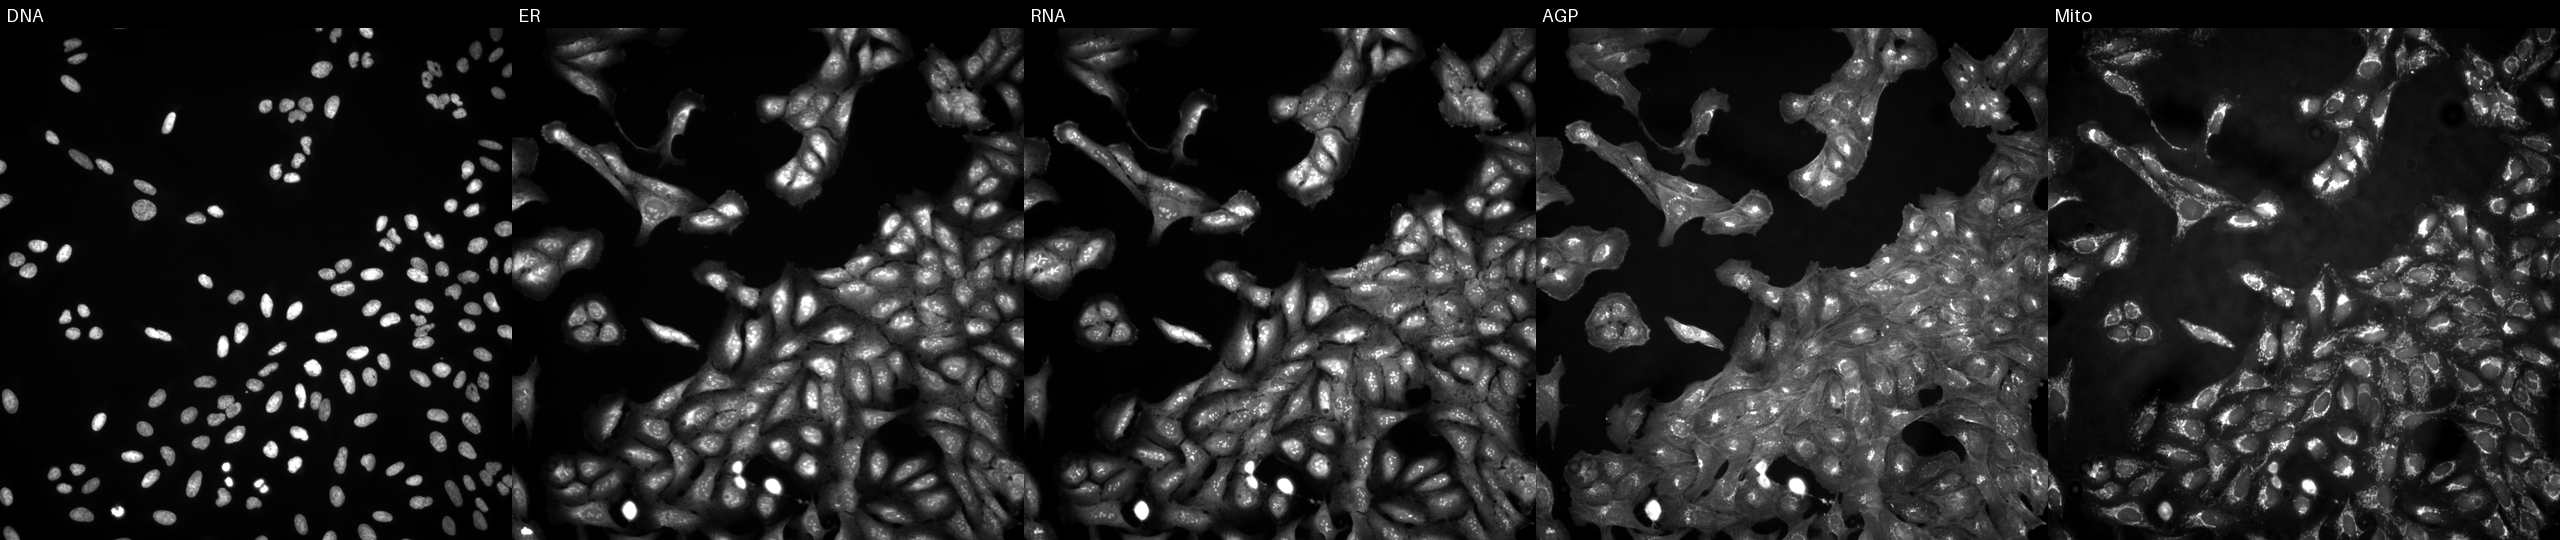
High-content fluorescence microscopy (Cell Painting). Cell line: U2OS. Perturbation: untreated (empty-well control) (JUMP id JCP2022_999999). From left to right: Hoechst 33342, concanavalin A, SYTO 14, phalloidin and WGA, MitoTracker. Source 4, plate BR00123946, well G08.